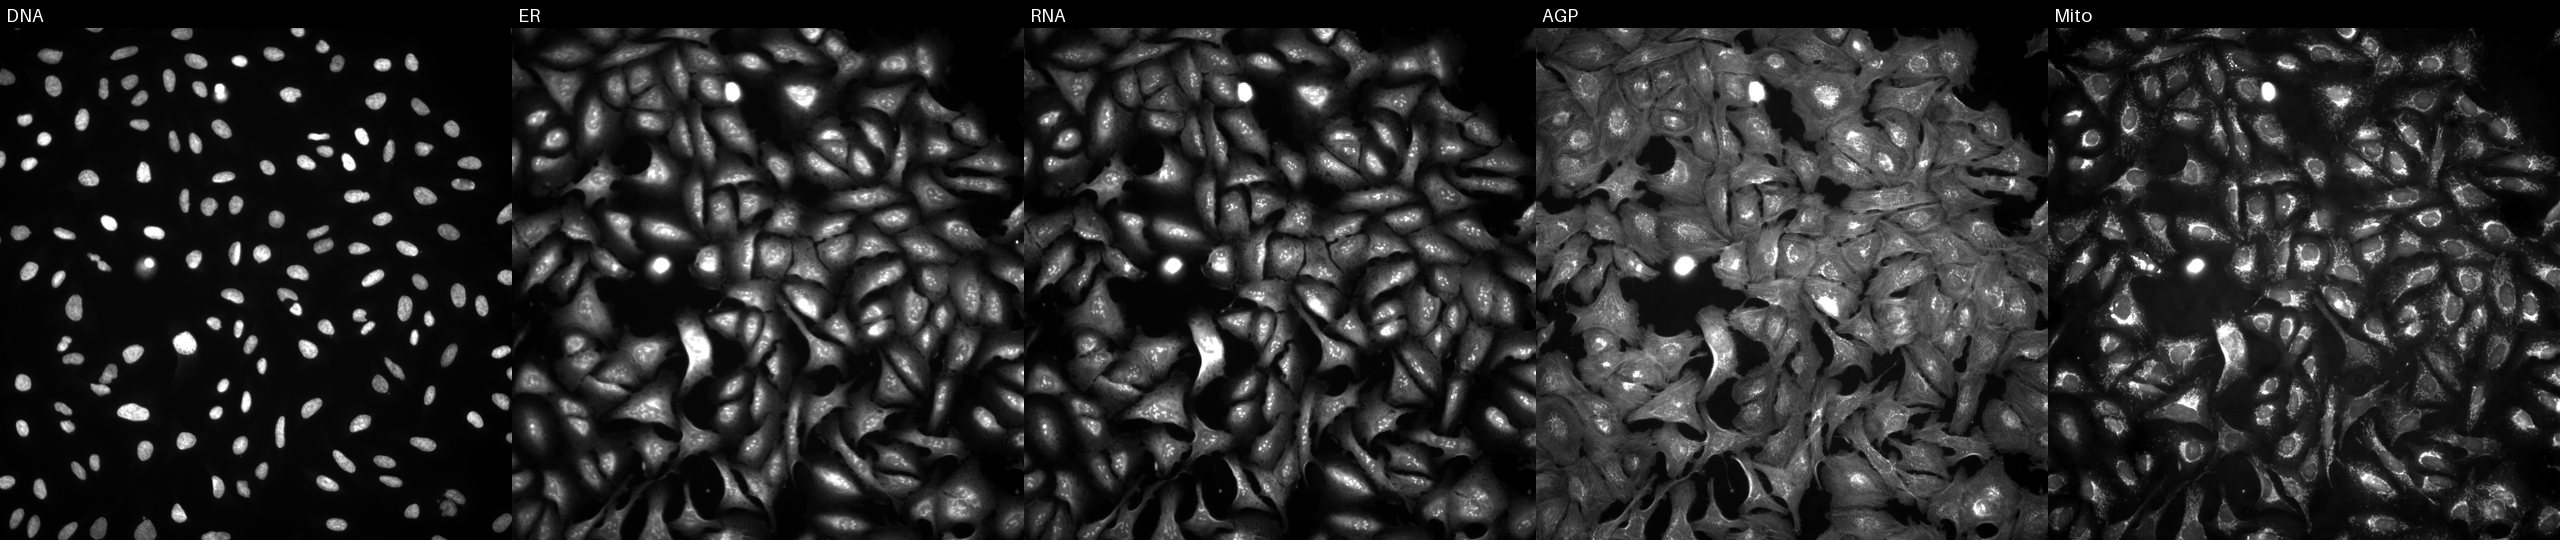
U2OS cells, Cell Painting assay, with LRRC29 overexpressed (ORF). Panels show, left to right, DNA, ER, RNA, AGP, and Mito. Each panel is percentile-stretched 16-bit fluorescence. Source 4, plate BR00124784, well P06.